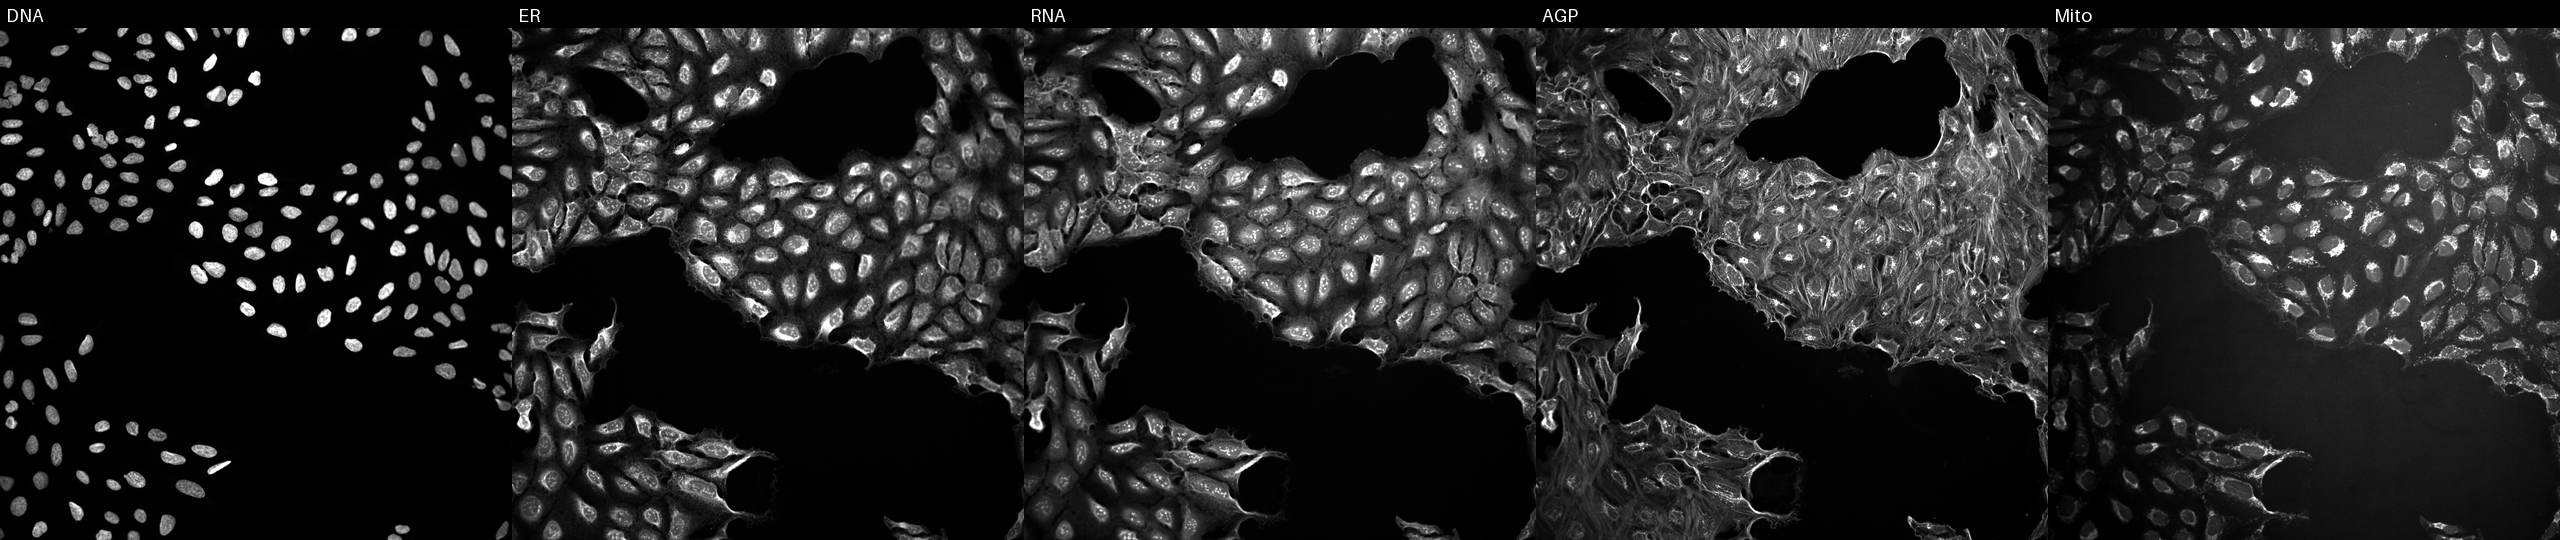
JUMP Cell Painting — COMPOUND plate. U2OS cells in an empty control well (no perturbation) (JUMP id JCP2022_999999). The five panels, left to right, show Hoechst 33342, concanavalin A, SYTO 14, phalloidin and WGA, MitoTracker.